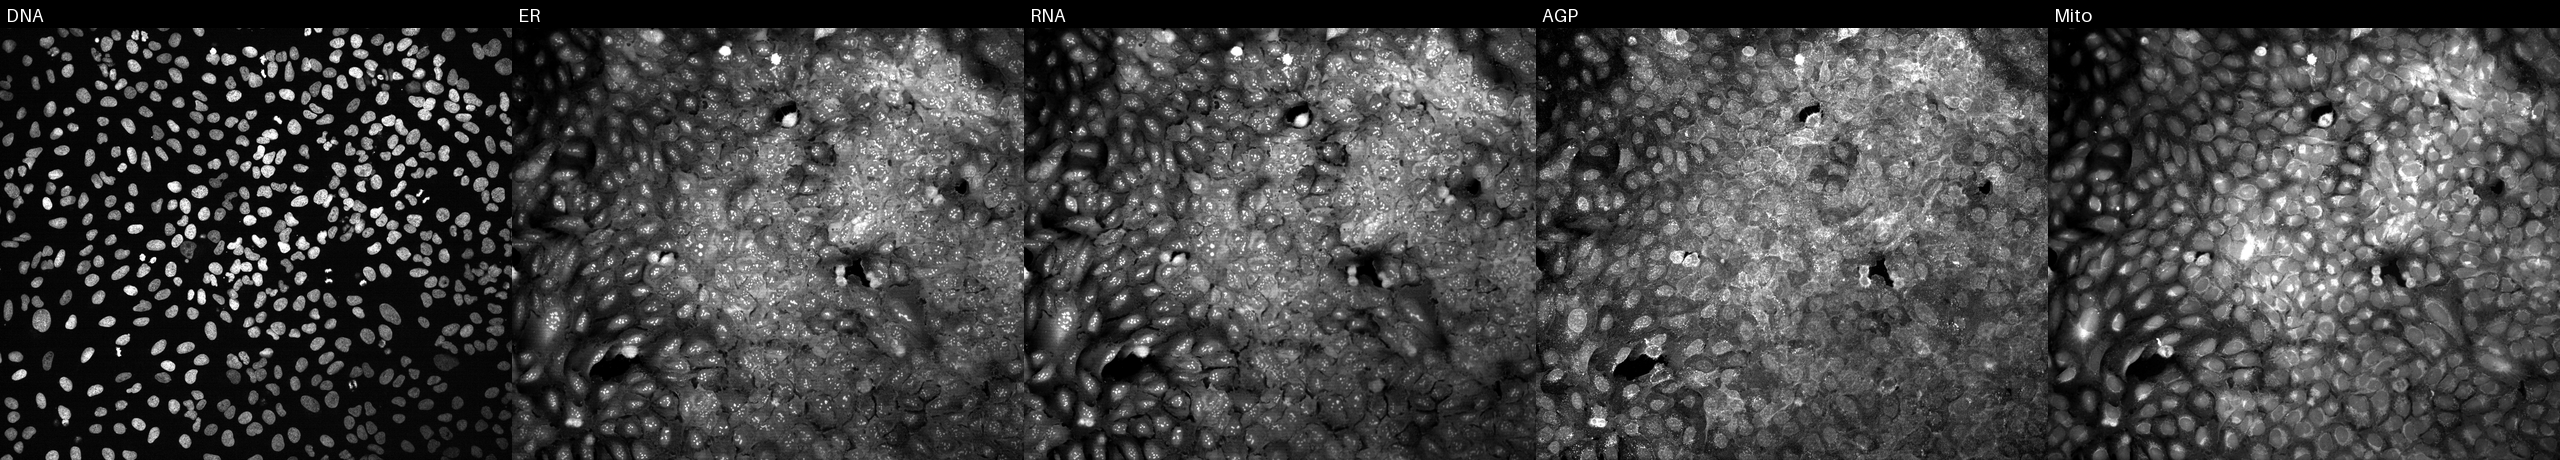
Channels (left→right): Hoechst 33342, concanavalin A, SYTO 14, phalloidin and WGA, MitoTracker. U2OS osteosarcoma cells with a non-targeting CRISPR guide (negative control) (JUMP id JCP2022_800002). Cell Painting assay, JUMP-CP dataset. Source 13, plate CP-CC9-R1-01, well O23.